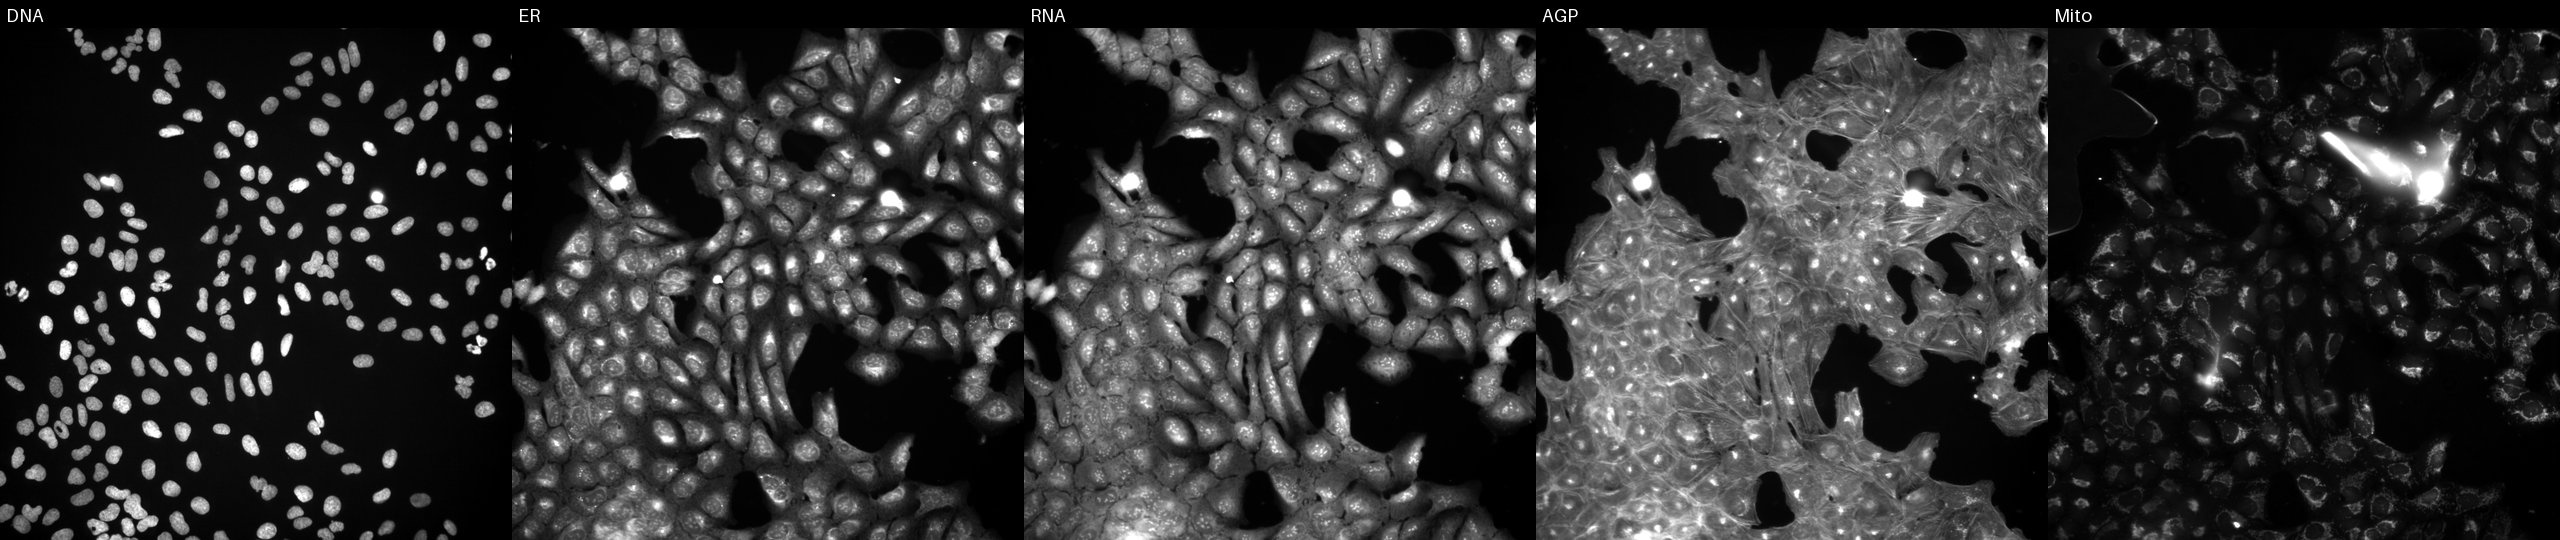
This image strip shows the five Cell Painting channels for a single field of U2OS cells treated with a small-molecule compound (InChIKey ZZZRUAITSXLWBH-UHFFFAOYSA-N). The five panels, left to right, show Hoechst 33342, concanavalin A, SYTO 14, phalloidin and WGA, MitoTracker. Source 3, plate JCPQC053, well L07.